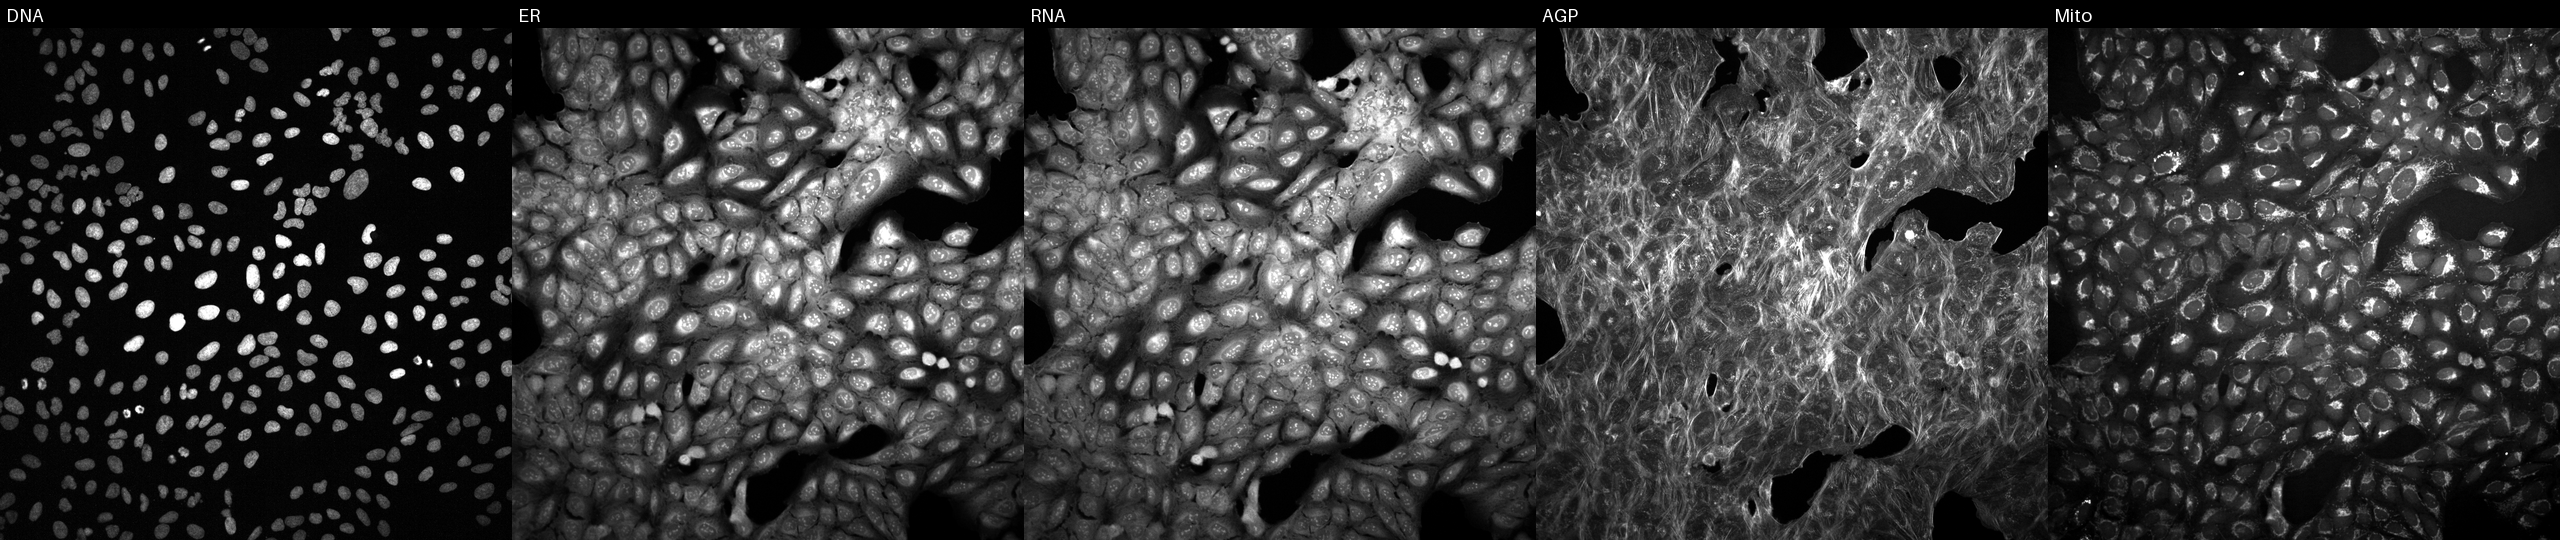
Five-channel Cell Painting image of U2OS cells with an unidentified perturbation (not annotated in JUMP metadata). From left to right: Hoechst 33342, concanavalin A, SYTO 14, phalloidin and WGA, MitoTracker.